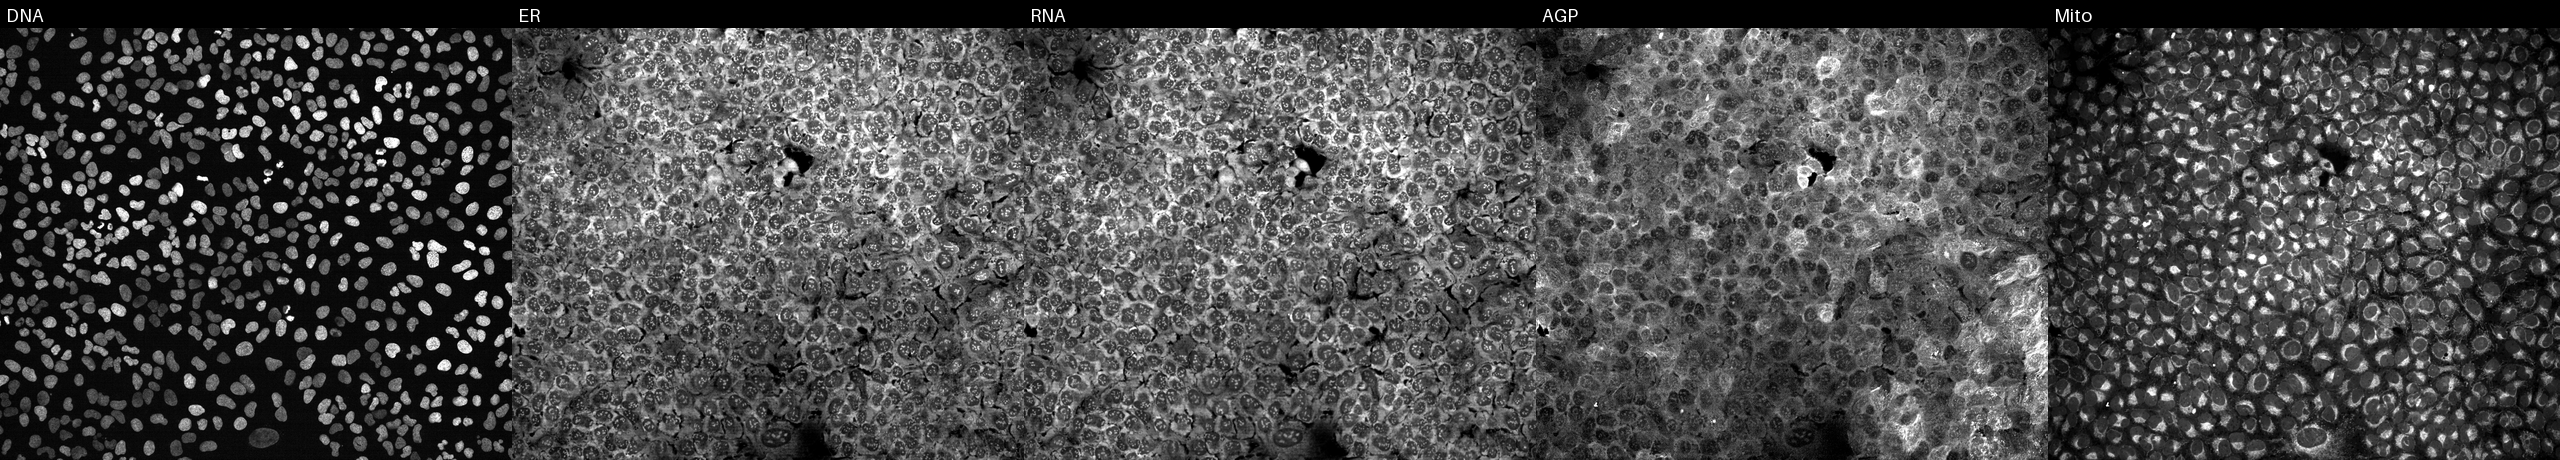
U2OS cells, Cell Painting assay, with no CRISPR guide (negative control) (JUMP id JCP2022_800001). Panels show, left to right, DNA (nuclei); ER (endoplasmic reticulum); RNA (nucleoli and cytoplasmic RNA); AGP (actin cytoskeleton, Golgi, and plasma membrane); Mito (mitochondria). Each panel is percentile-stretched 16-bit fluorescence.